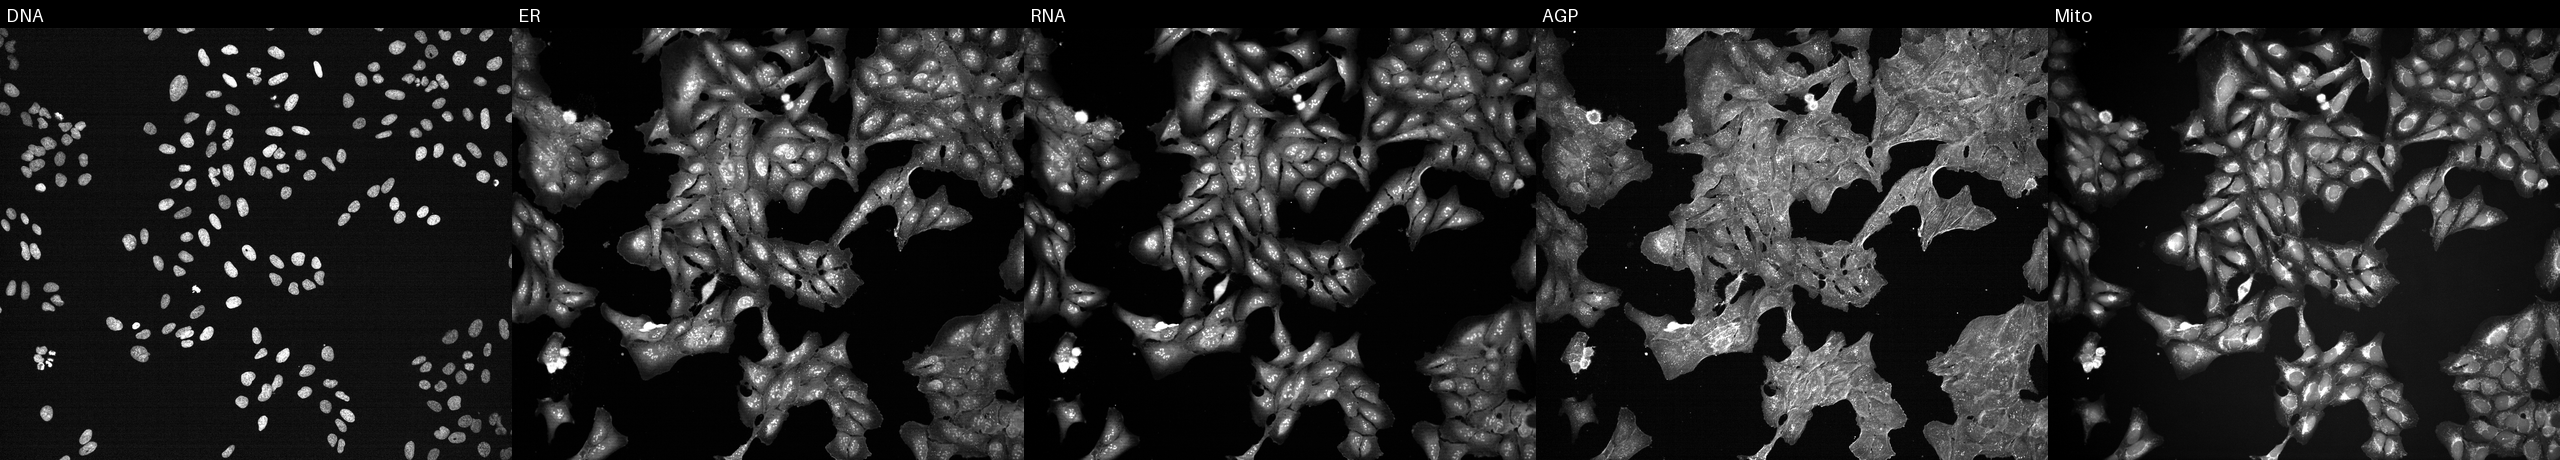
High-content fluorescence microscopy (Cell Painting). Cell line: U2OS. Perturbation: perturbed with a small-molecule compound (JUMP id JCP2022_038675). From left to right: DNA, ER, RNA, AGP, and Mito.